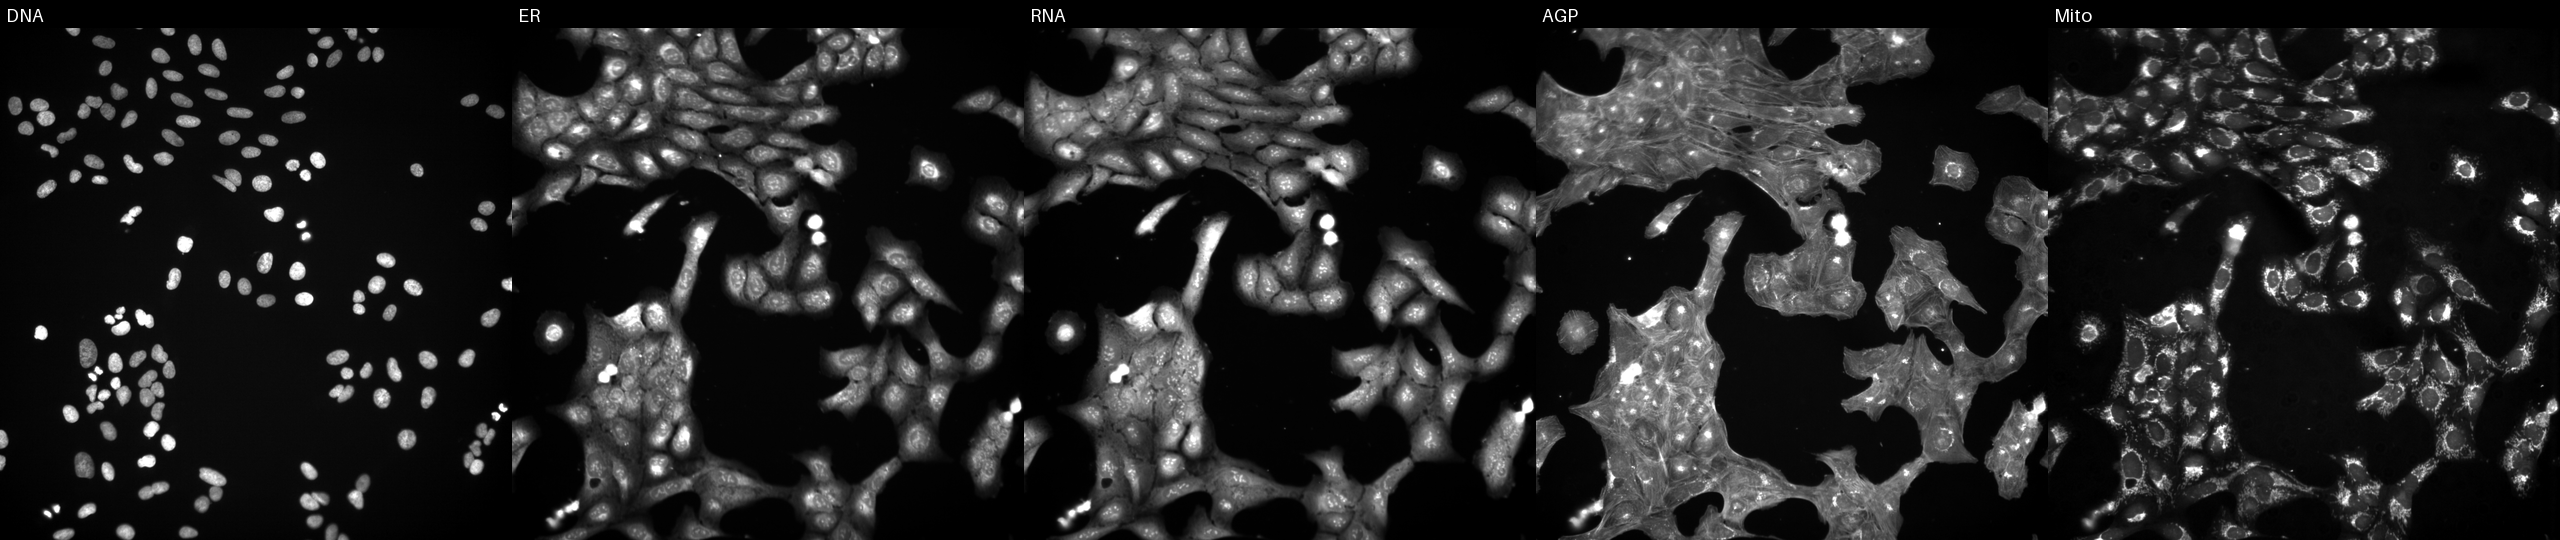
JUMP Cell Painting — TARGET2 plate. U2OS cells perturbed with a small-molecule compound (InChIKey WDENQIQQYWYTPO-UHFFFAOYSA-N) [SMILES: CC#CC(=O)N1CCCC1c1nc(-c2ccc(C(=O)N=c3cccc[nH]3)cc2)c2c(=N)[nH]ccn12]. The five panels, left to right, show DNA (nuclei); ER (endoplasmic reticulum); RNA (nucleoli and cytoplasmic RNA); AGP (actin cytoskeleton, Golgi, and plasma membrane); Mito (mitochondria). Source 3, plate JCPQC053, well P07.